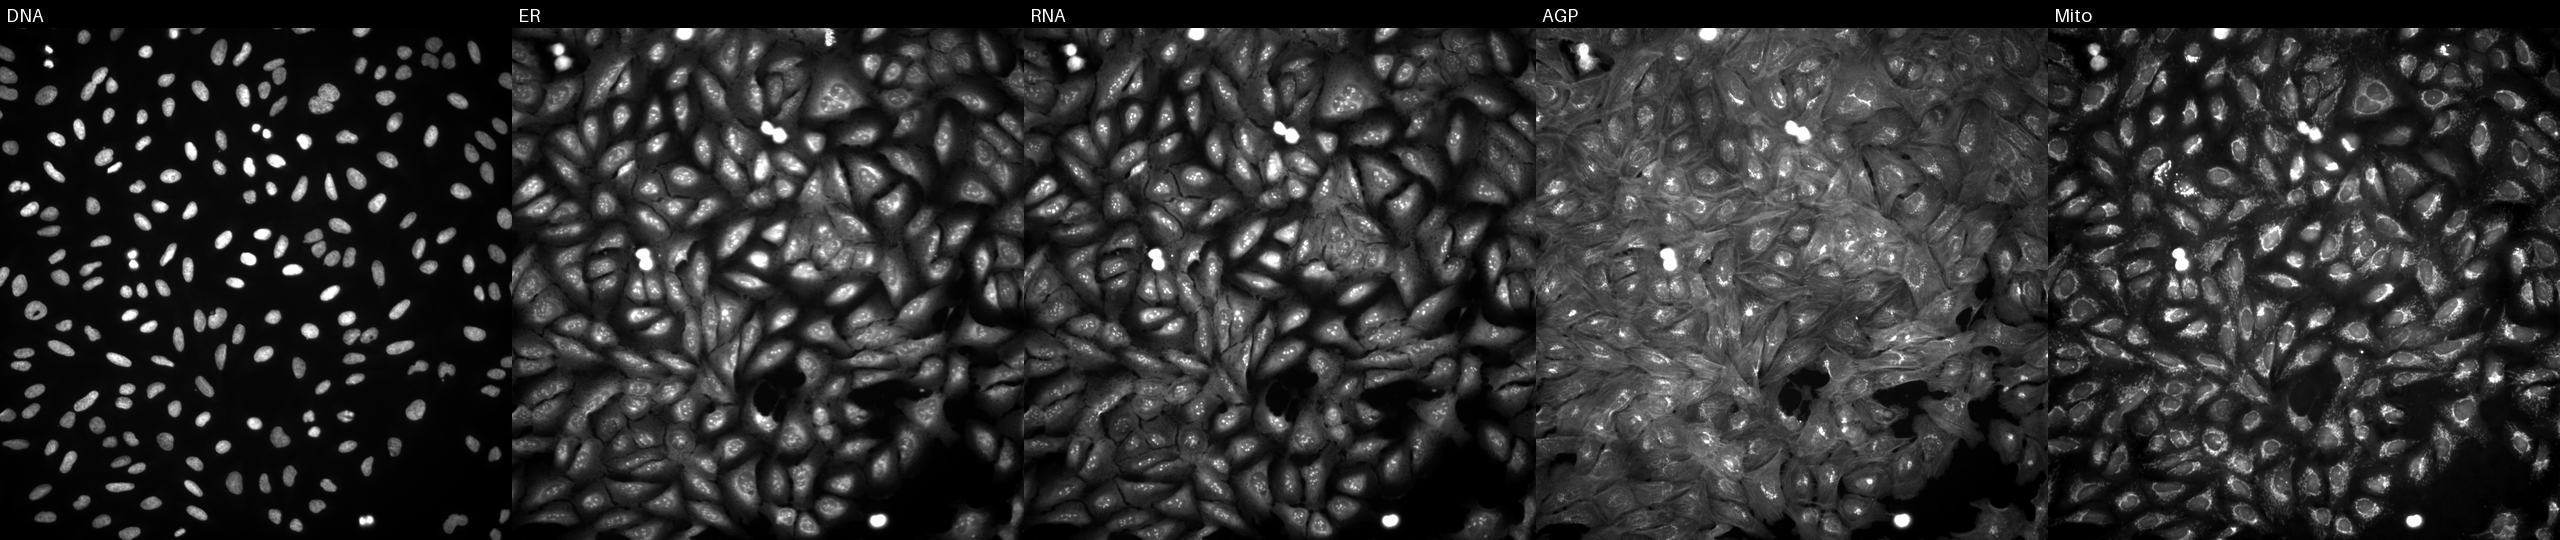
This image strip shows the five Cell Painting channels for a single field of U2OS cells with ILVBL overexpressed (ORF) (JUMP id JCP2022_907215). From left to right: DNA (nuclei); ER (endoplasmic reticulum); RNA (nucleoli and cytoplasmic RNA); AGP (actin cytoskeleton, Golgi, and plasma membrane); Mito (mitochondria).